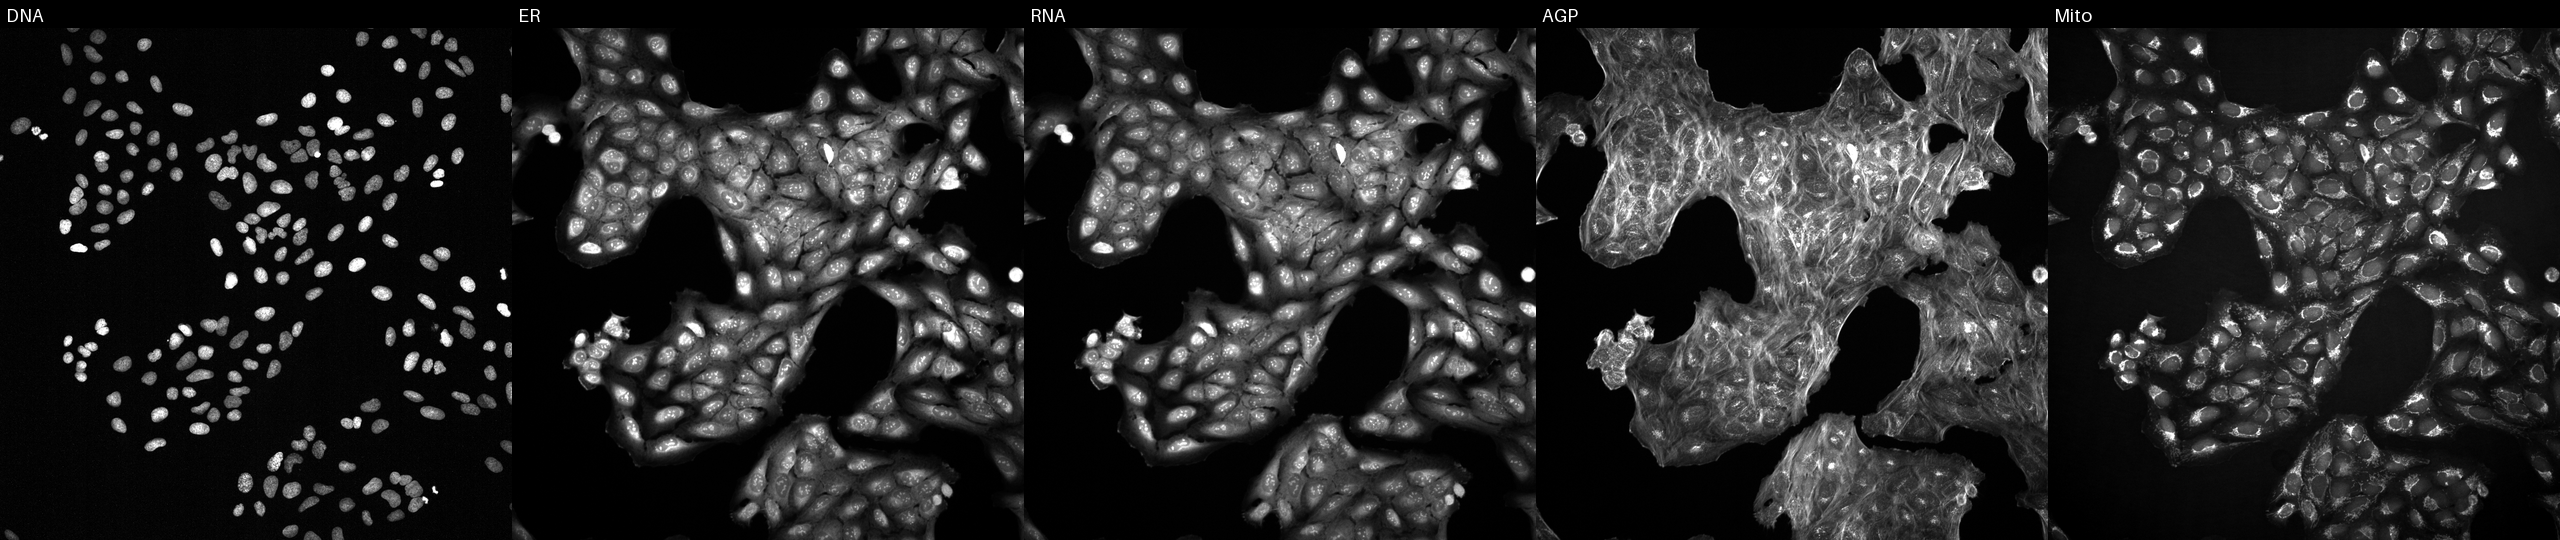
Five-channel Cell Painting image of U2OS cells with an unidentified perturbation (not annotated in JUMP metadata). The five panels, left to right, show DNA, ER, RNA, AGP, and Mito.